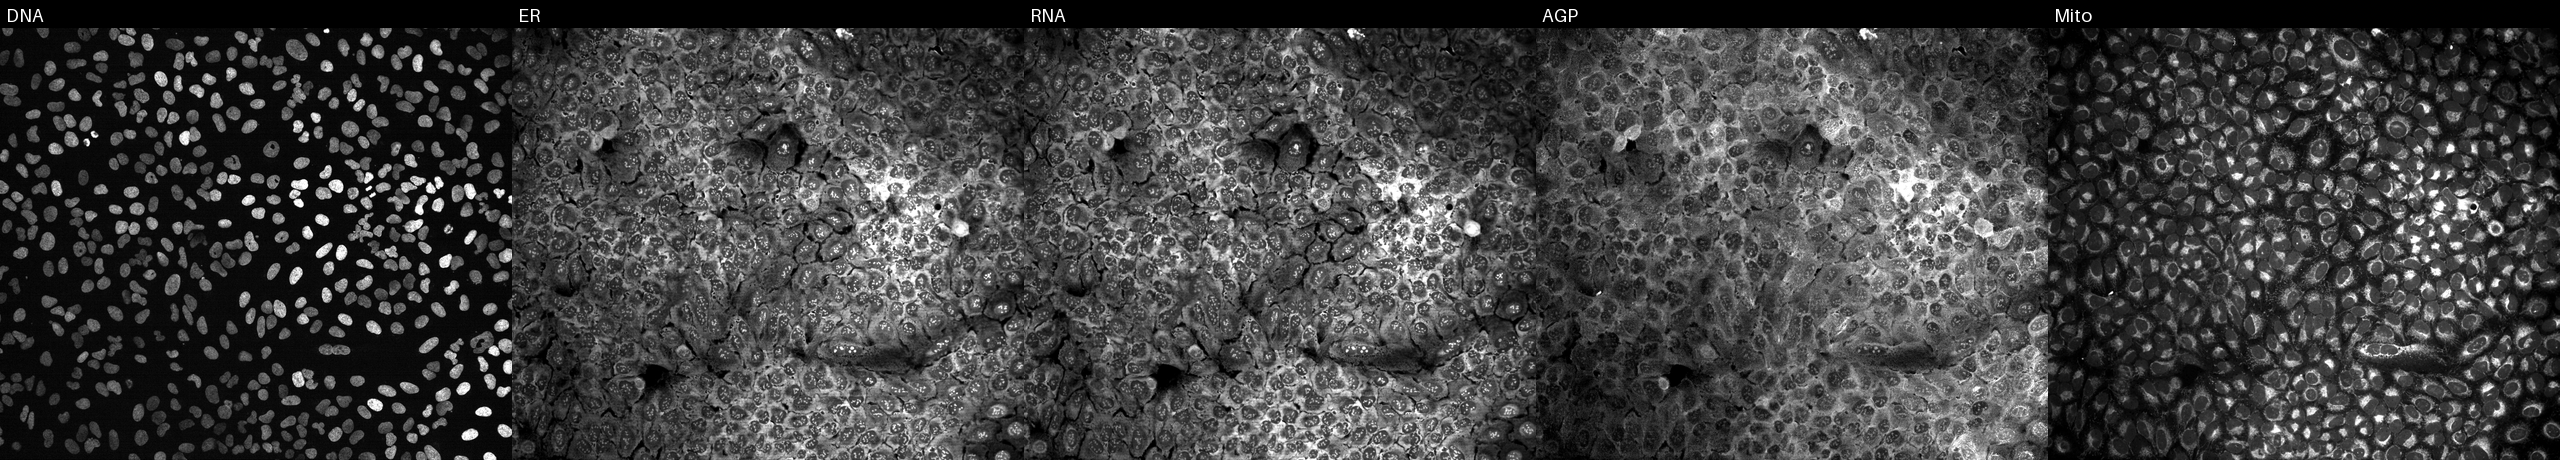
Five-channel Cell Painting image of U2OS cells CRISPR-edited to disrupt LIPF. Channels (left→right): Hoechst 33342, concanavalin A, SYTO 14, phalloidin and WGA, MitoTracker.